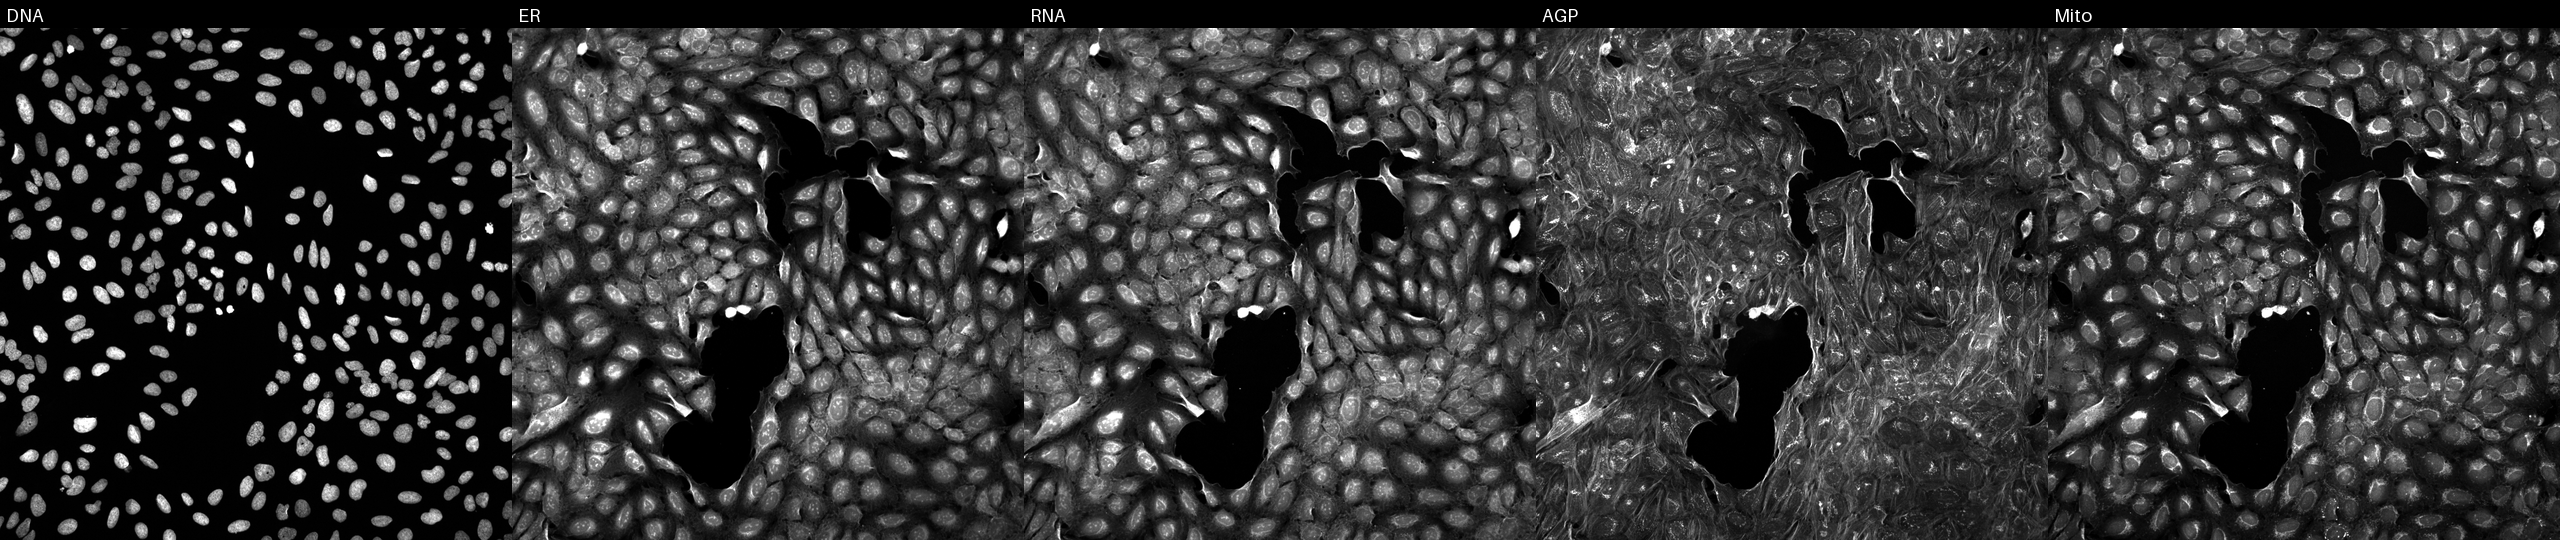
From left to right: DNA (nuclei); ER (endoplasmic reticulum); RNA (nucleoli and cytoplasmic RNA); AGP (actin cytoskeleton, Golgi, and plasma membrane); Mito (mitochondria). U2OS osteosarcoma cells exposed to a small-molecule compound (InChIKey JYYDRJWHYWYNLG-UHFFFAOYSA-N). Cell Painting assay, JUMP-CP dataset.